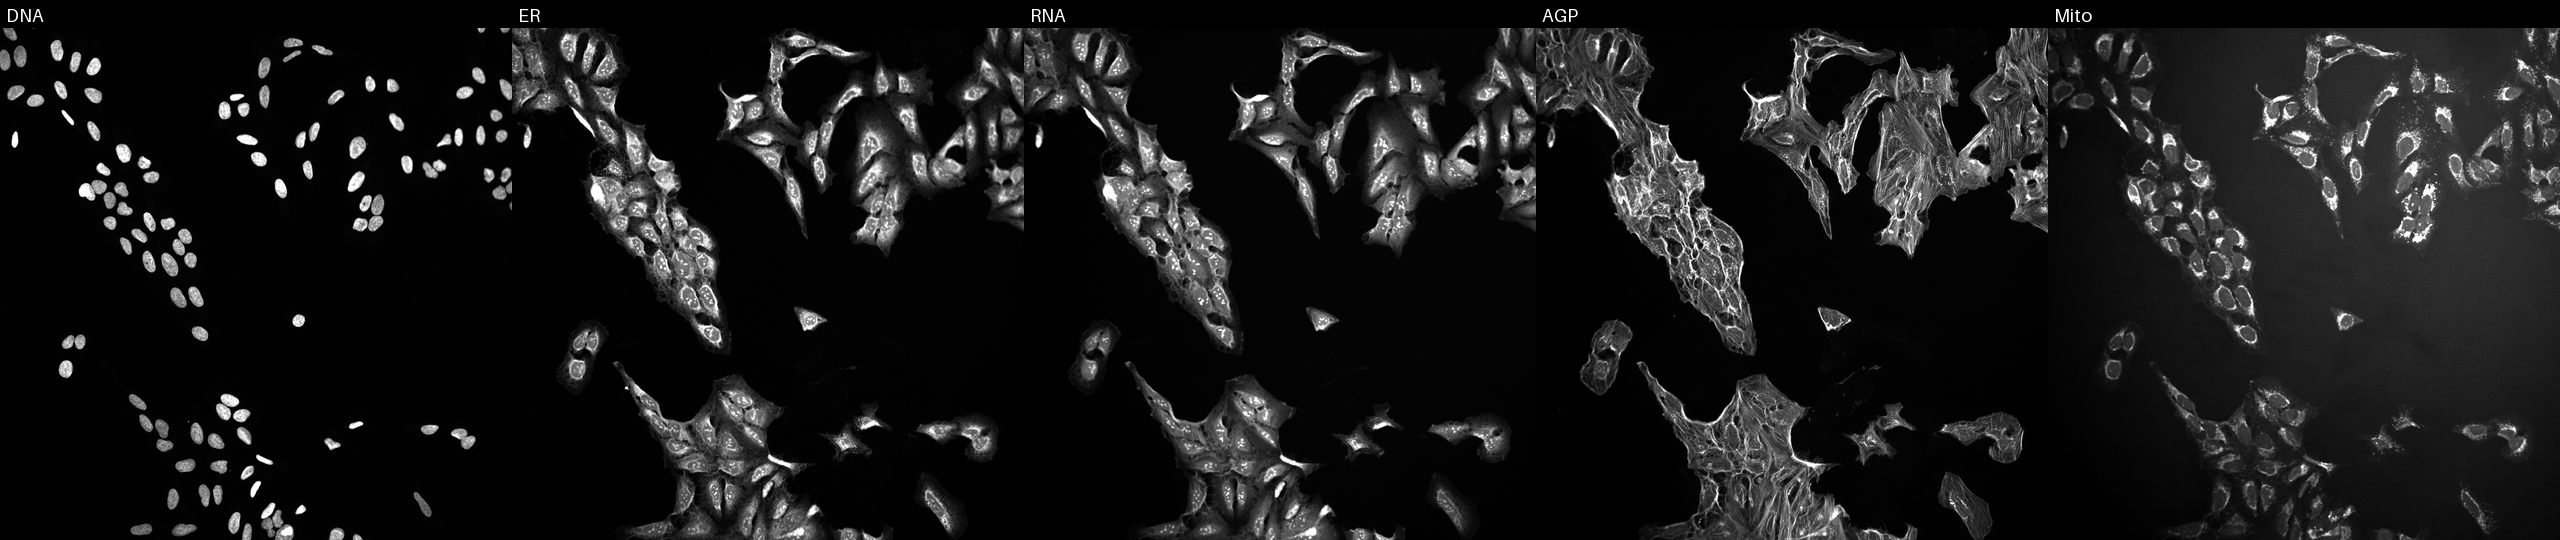
U2OS cells, Cell Painting assay, treated with a small-molecule compound (InChIKey ZJMDTBBCNMGFMS-UHFFFAOYSA-N). From left to right: DNA (nuclei); ER (endoplasmic reticulum); RNA (nucleoli and cytoplasmic RNA); AGP (actin cytoskeleton, Golgi, and plasma membrane); Mito (mitochondria). Each panel is percentile-stretched 16-bit fluorescence.